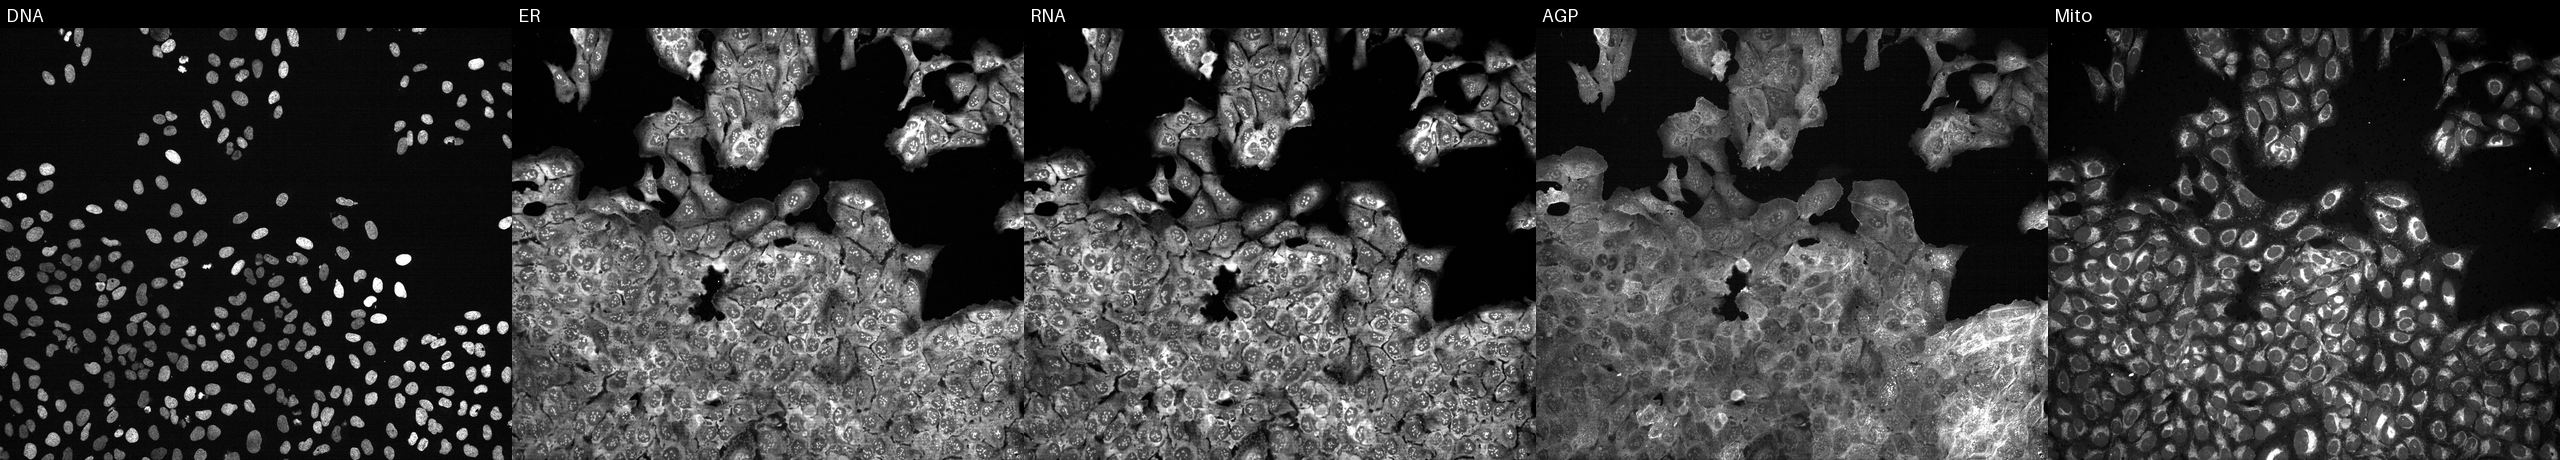
JUMP Cell Painting — CRISPR plate. U2OS cells following CRISPR knockout of GNA11 (JUMP id JCP2022_802758). Panels show, left to right, DNA (nuclei); ER (endoplasmic reticulum); RNA (nucleoli and cytoplasmic RNA); AGP (actin cytoskeleton, Golgi, and plasma membrane); Mito (mitochondria).